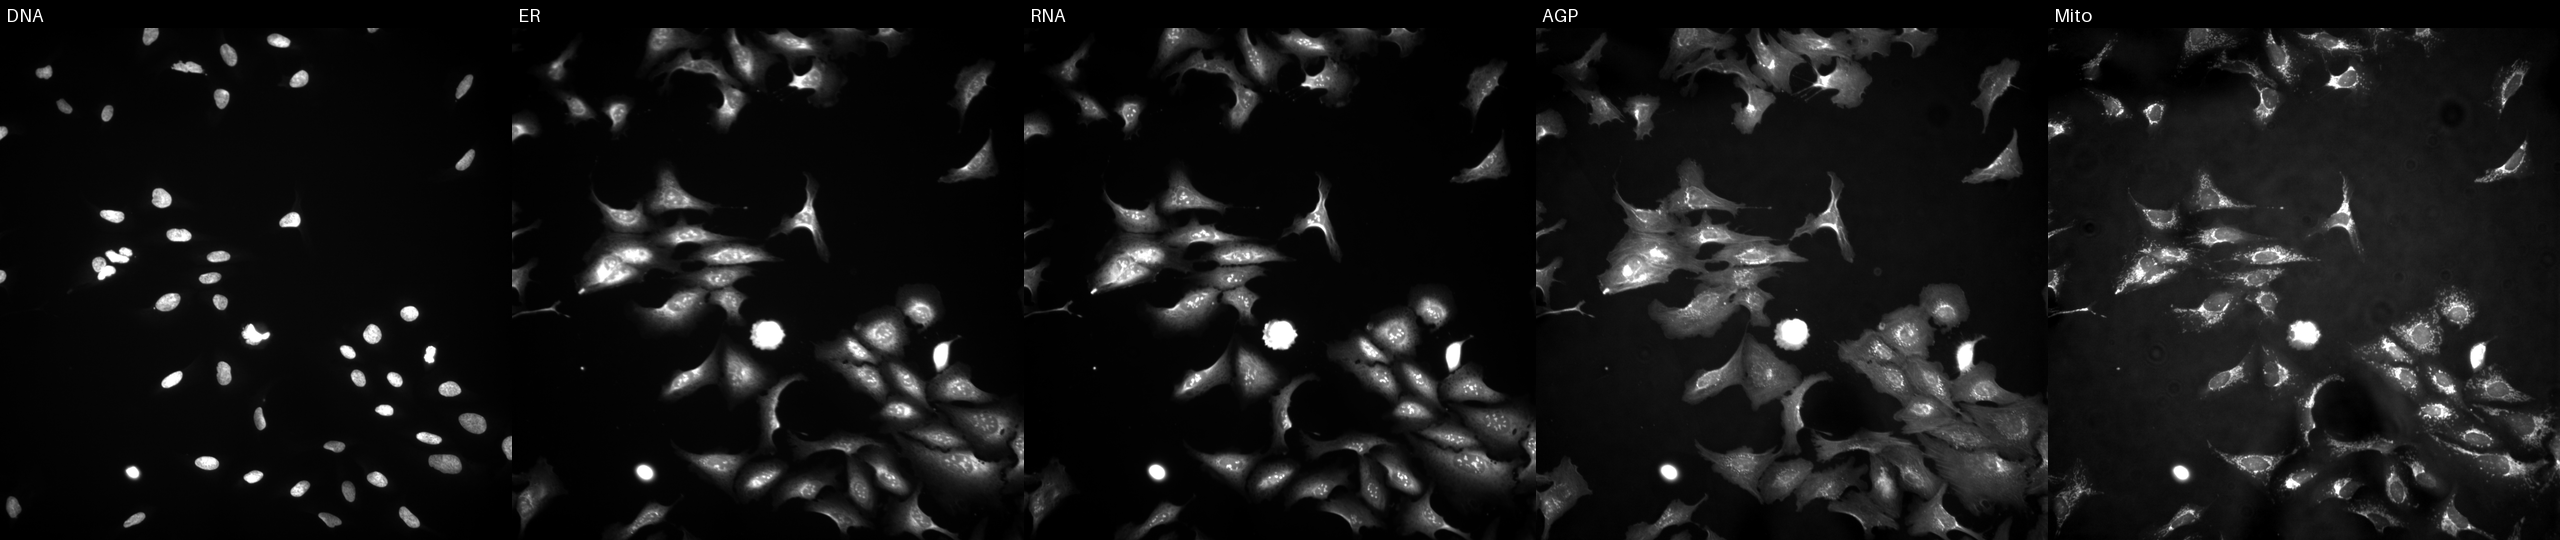
JUMP Cell Painting — ORF plate. U2OS cells transduced with an ORF construct for DACT3. The five panels, left to right, show DNA, ER, RNA, AGP, and Mito.